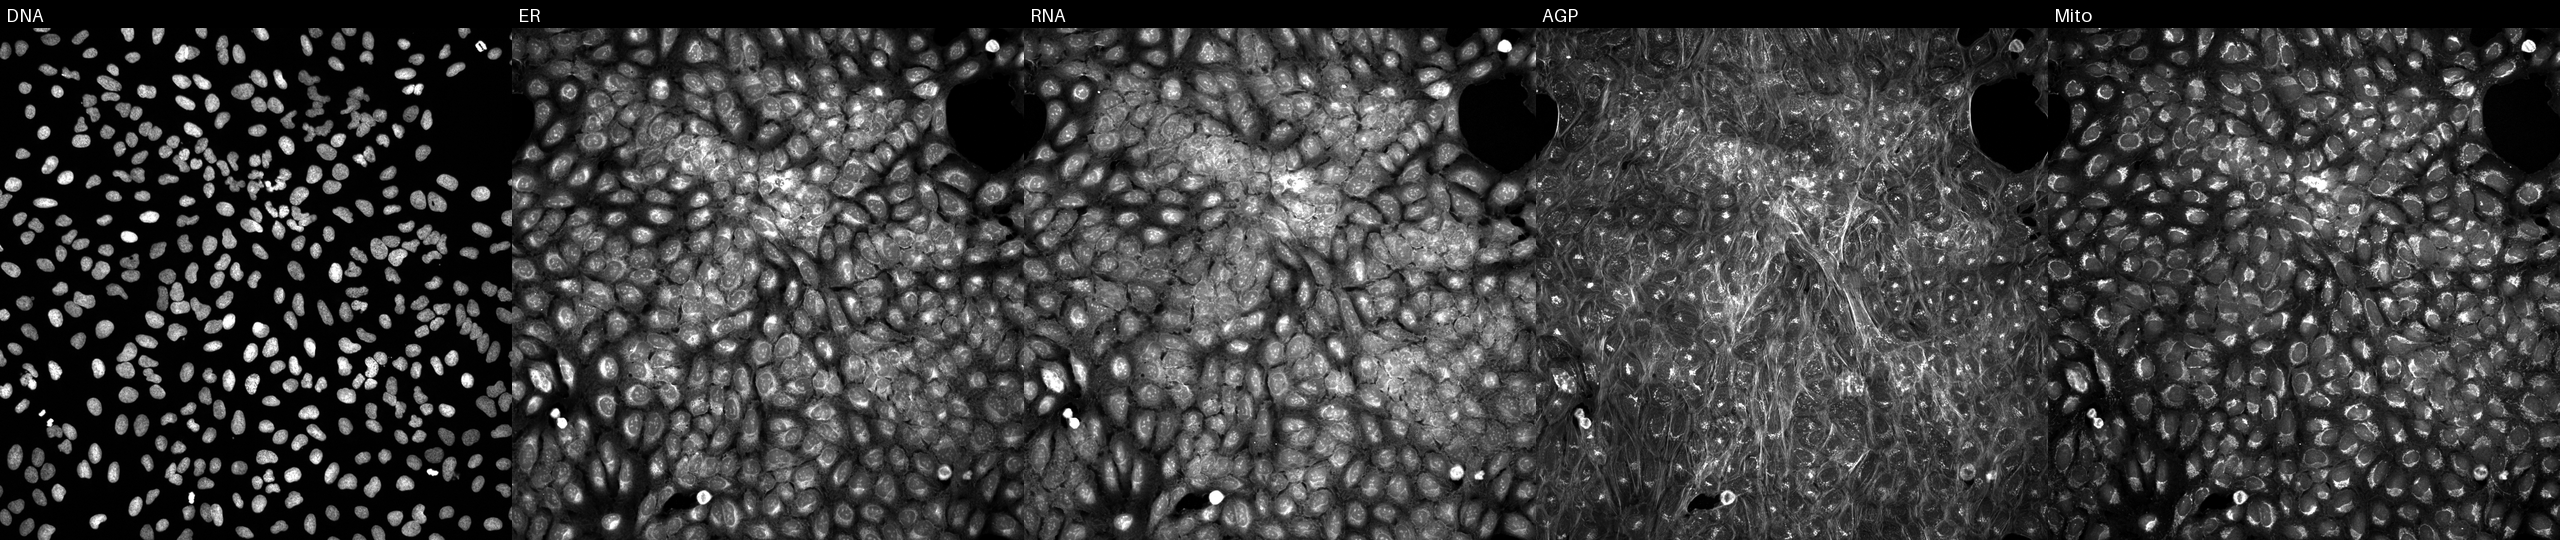
U2OS cells, Cell Painting assay, perturbed with a small-molecule compound (InChIKey NQQBNZBOOHHVQP-UHFFFAOYSA-N) (JUMP id JCP2022_060734). Panels show, left to right, Hoechst 33342, concanavalin A, SYTO 14, phalloidin and WGA, MitoTracker. Each panel is percentile-stretched 16-bit fluorescence.